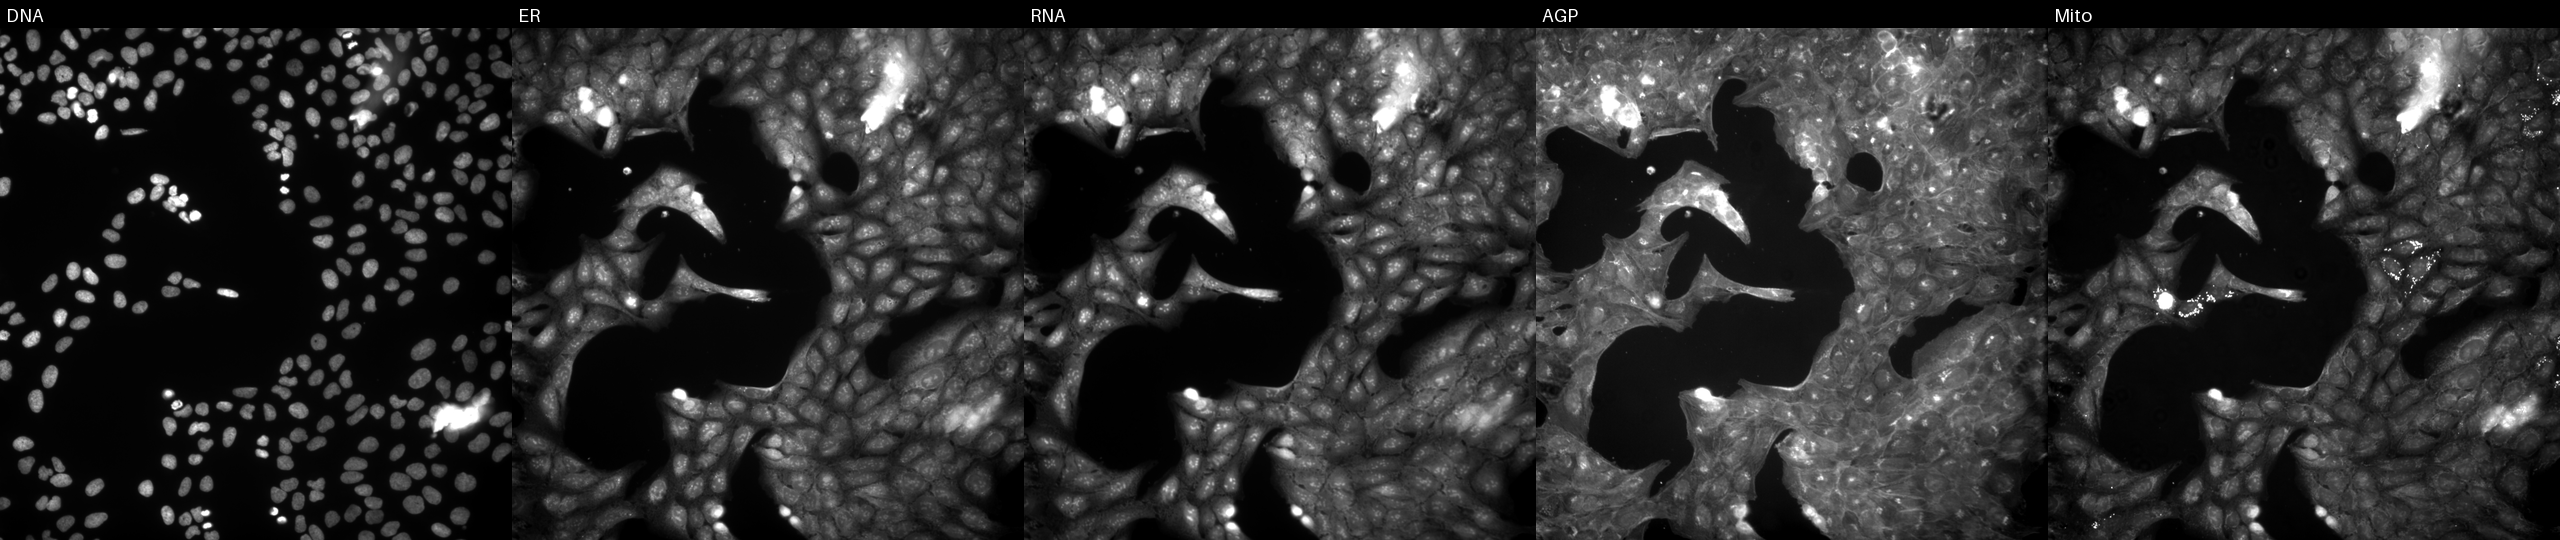
Channels (left→right): DNA (nuclei); ER (endoplasmic reticulum); RNA (nucleoli and cytoplasmic RNA); AGP (actin cytoskeleton, Golgi, and plasma membrane); Mito (mitochondria). U2OS osteosarcoma cells exposed to a small-molecule compound (InChIKey ZLDILRFFFZHHPM-UHFFFAOYSA-N) (JUMP id JCP2022_114035). Cell Painting assay, JUMP-CP dataset. Source 9, plate GR00003382, well B30.